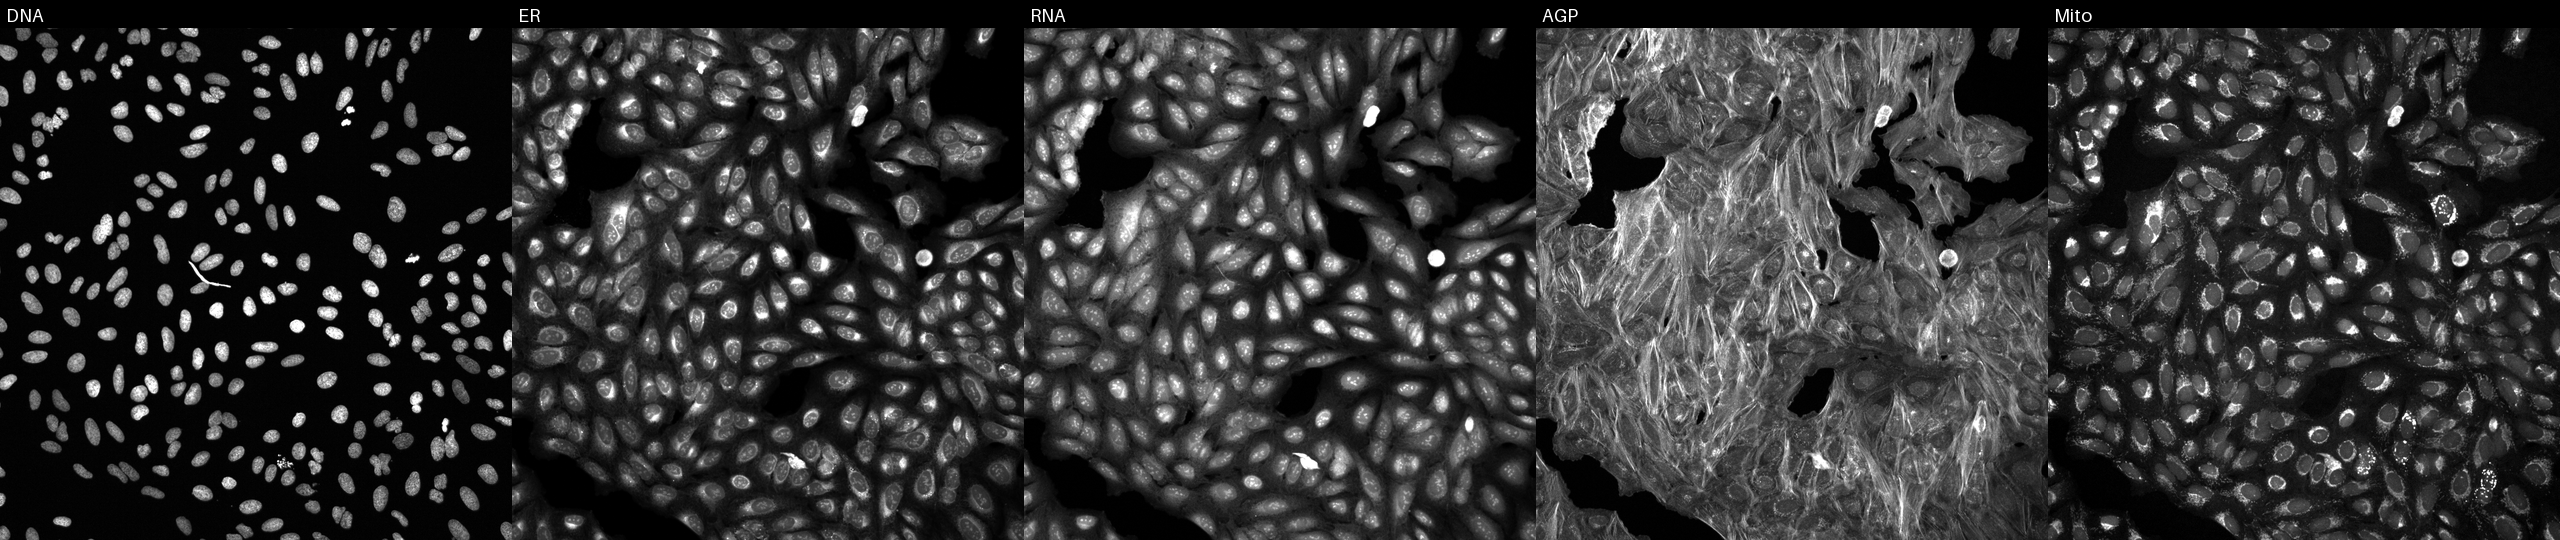
Panels show, left to right, DNA, ER, RNA, AGP, and Mito. U2OS osteosarcoma cells exposed to a small-molecule compound (InChIKey UGYXPZQILZRKJJ-UHFFFAOYSA-N). Cell Painting assay, JUMP-CP dataset. Source 6, plate 110000293093, well D23.